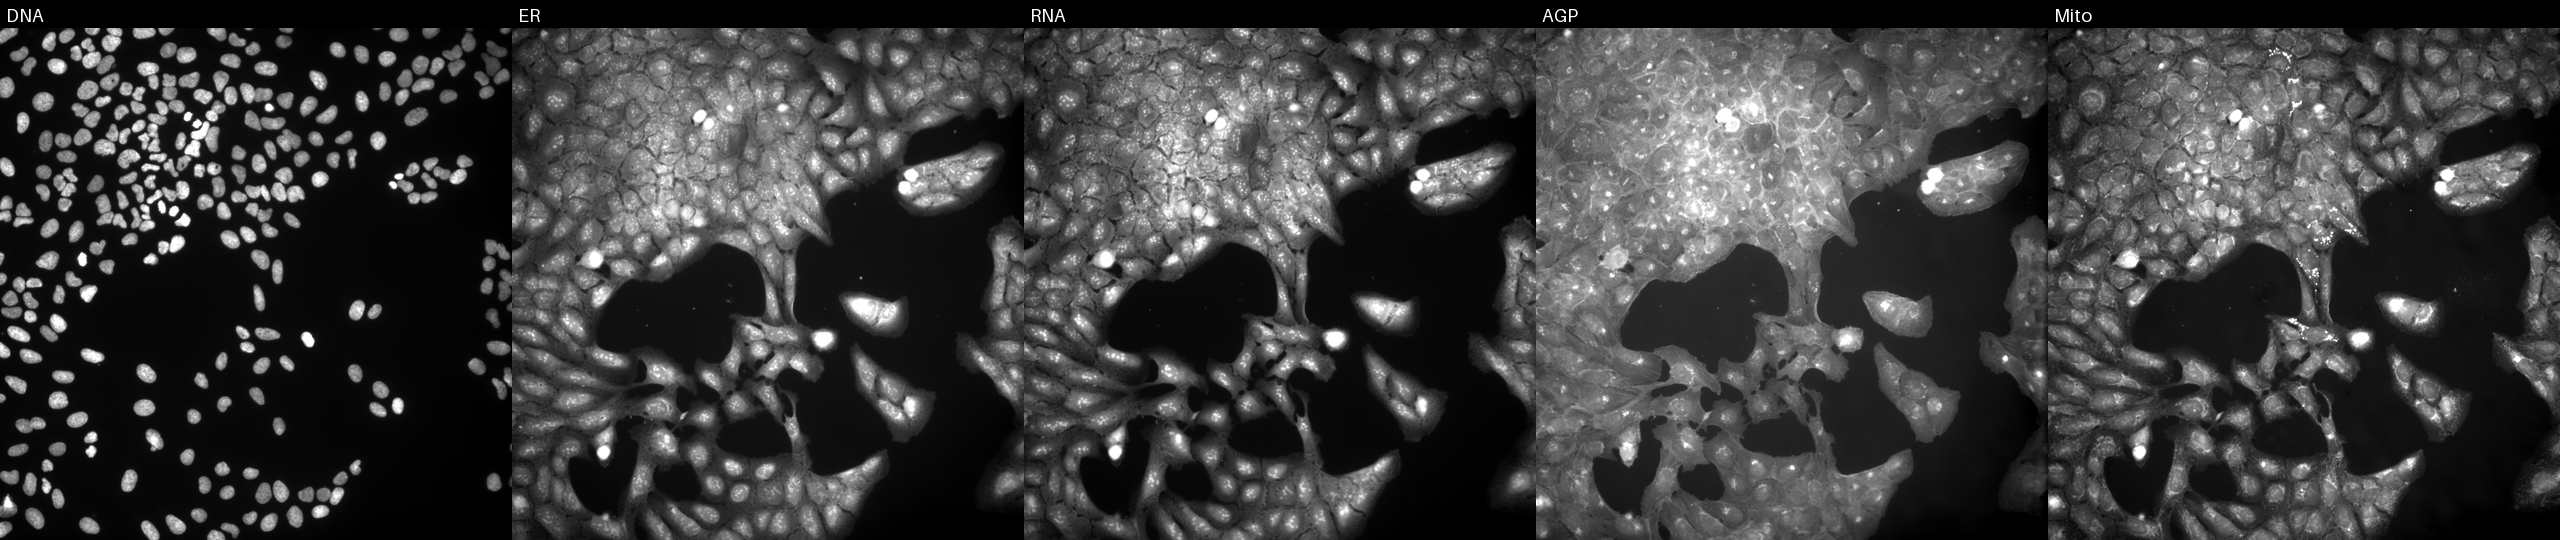
Five-channel Cell Painting image of U2OS cells perturbed with a small-molecule compound (InChIKey NUFRHDJPYYEIIB-UHFFFAOYSA-N) [SMILES: Cc1ccc2[nH]c(SCC(=O)c3ccc4c(c3)OCO4)nc2c1] (JUMP id JCP2022_061398). From left to right: Hoechst 33342, concanavalin A, SYTO 14, phalloidin and WGA, MitoTracker. Source 9, plate GR00003381, well M34.